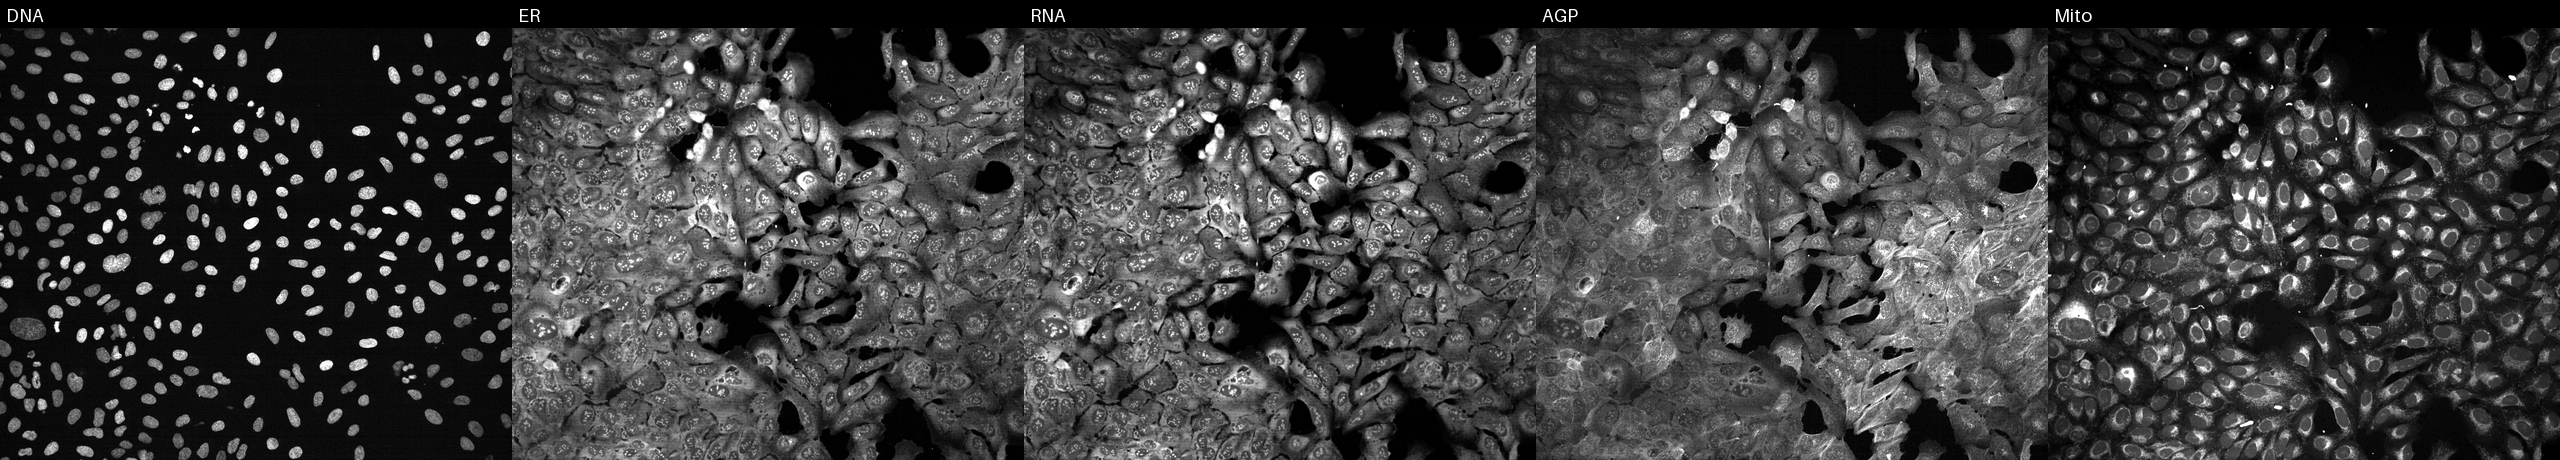
This image strip shows the five Cell Painting channels for a single field of U2OS cells with LPO knocked out by CRISPR (JUMP id JCP2022_803892). The five panels, left to right, show DNA, ER, RNA, AGP, and Mito.